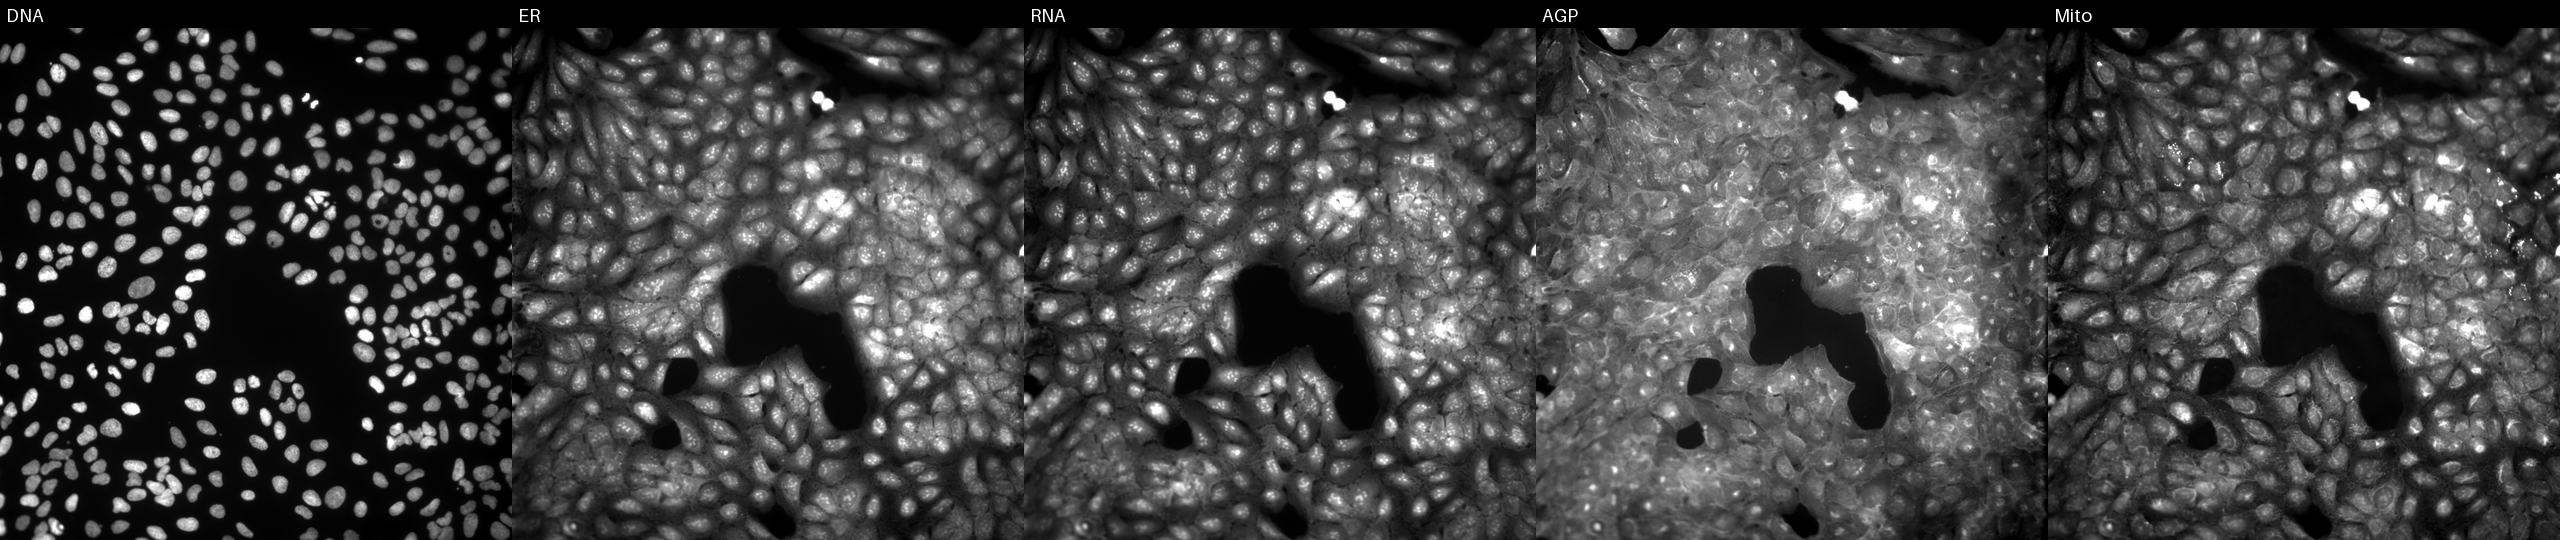
The five panels, left to right, show DNA (nuclei); ER (endoplasmic reticulum); RNA (nucleoli and cytoplasmic RNA); AGP (actin cytoskeleton, Golgi, and plasma membrane); Mito (mitochondria). U2OS osteosarcoma cells treated with a small-molecule compound (InChIKey JXXORLBRLRDCCX-UHFFFAOYSA-N). Cell Painting assay, JUMP-CP dataset.